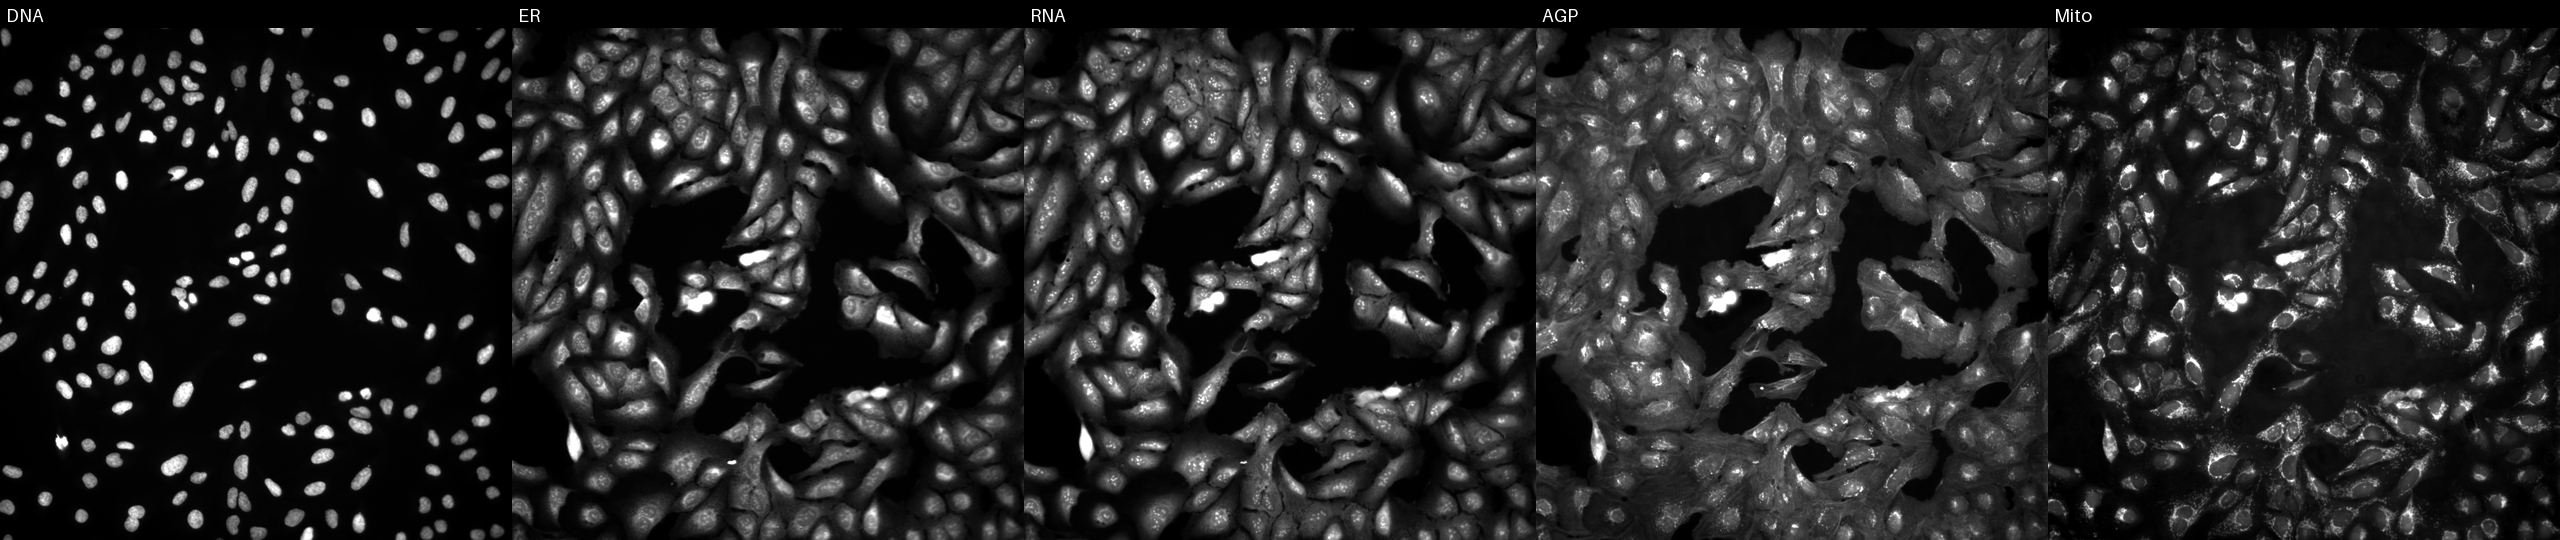
This image strip shows the five Cell Painting channels for a single field of U2OS cells in an empty control well (no perturbation). Panels show, left to right, DNA, ER, RNA, AGP, and Mito.